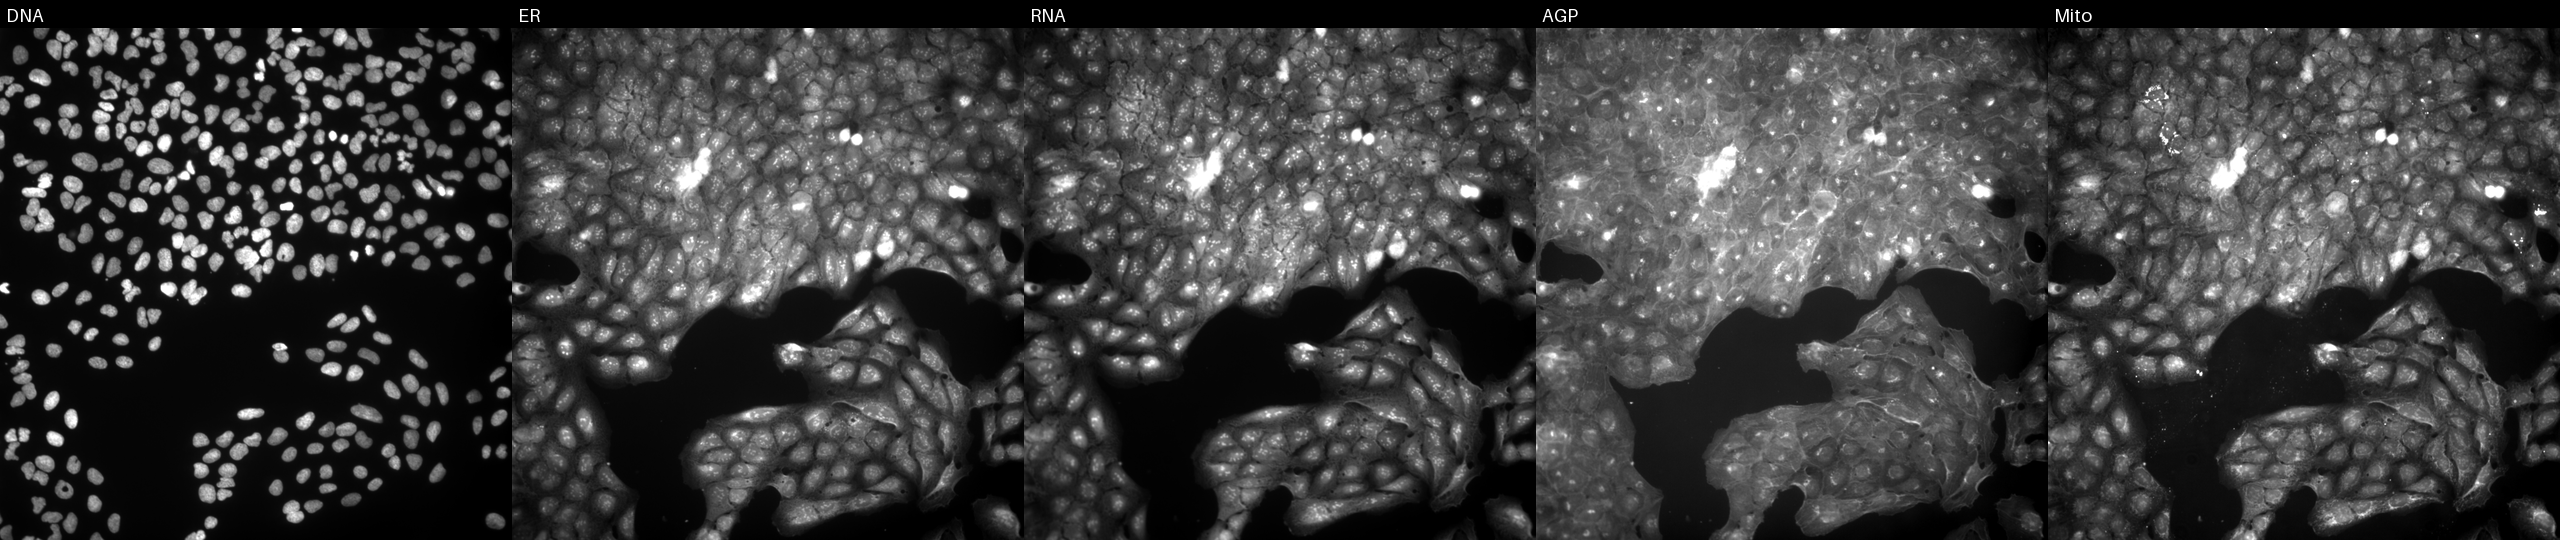
Panels show, left to right, Hoechst 33342, concanavalin A, SYTO 14, phalloidin and WGA, MitoTracker. U2OS osteosarcoma cells treated with a small-molecule compound [SMILES: COc1cccc(OCC(=O)Nc2ccccc2NC(C)=O)c1] (JUMP id JCP2022_083304). Cell Painting assay, JUMP-CP dataset.